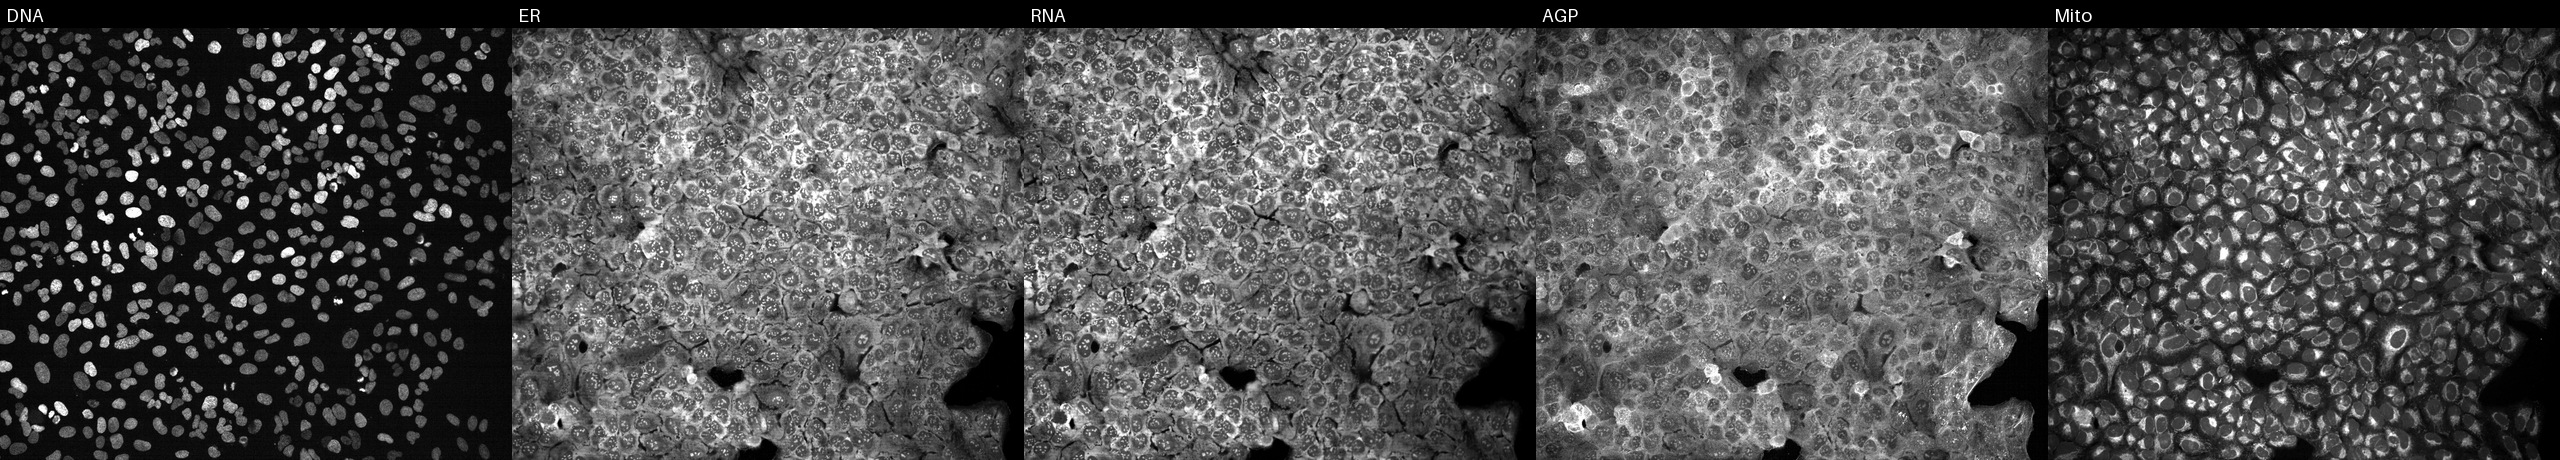
This image strip shows the five Cell Painting channels for a single field of U2OS cells with SMPDL3A knocked out by CRISPR (JUMP id JCP2022_806649). Panels show, left to right, DNA (nuclei); ER (endoplasmic reticulum); RNA (nucleoli and cytoplasmic RNA); AGP (actin cytoskeleton, Golgi, and plasma membrane); Mito (mitochondria).